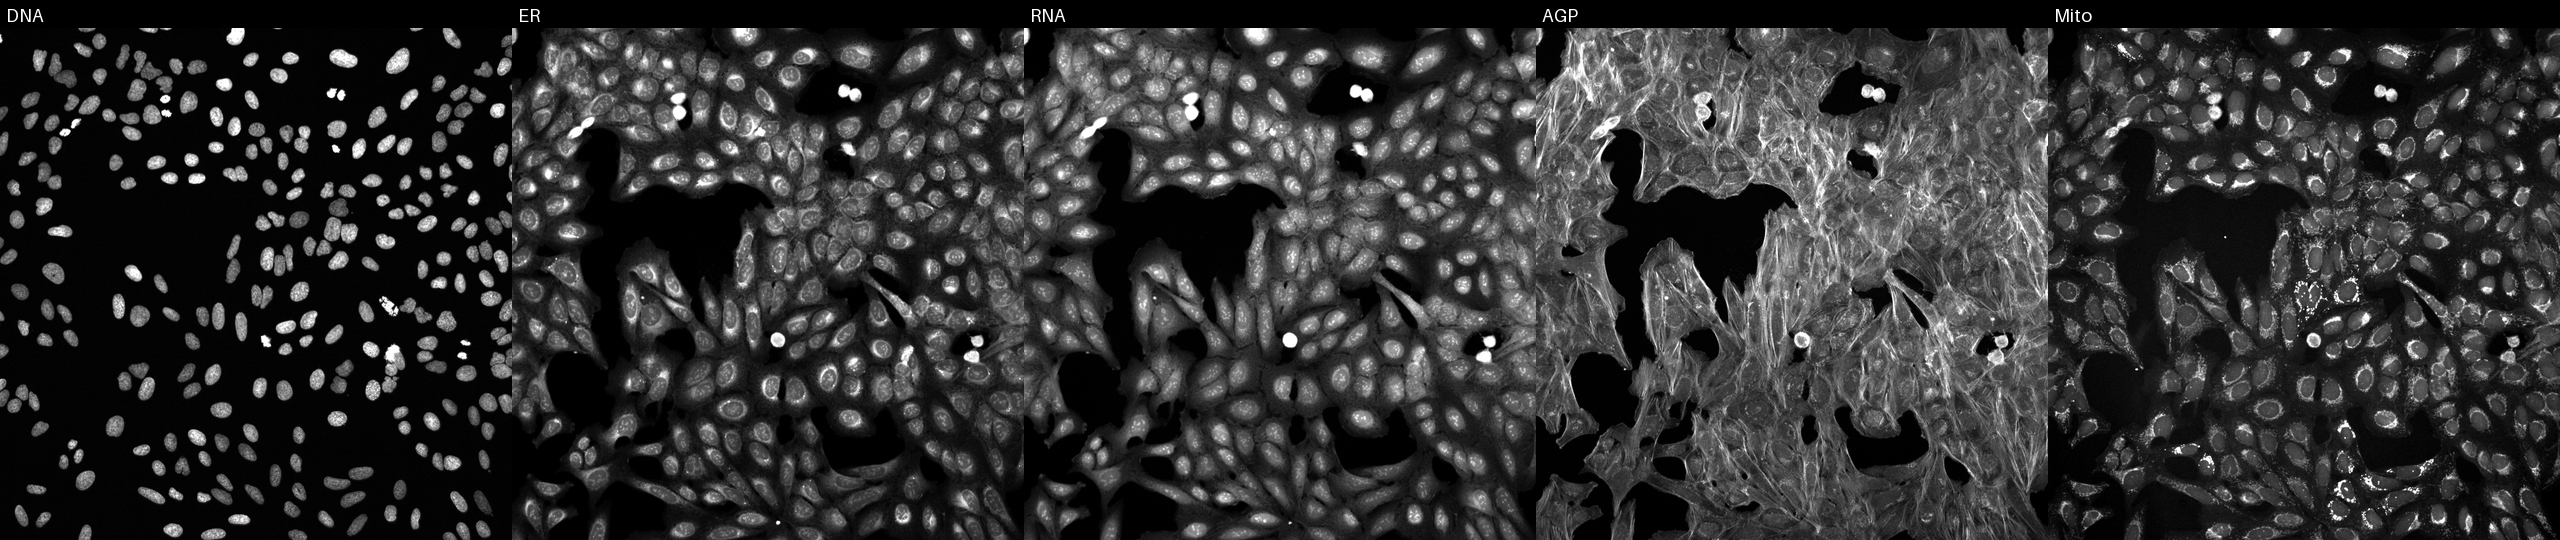
Panels show, left to right, DNA (nuclei); ER (endoplasmic reticulum); RNA (nucleoli and cytoplasmic RNA); AGP (actin cytoskeleton, Golgi, and plasma membrane); Mito (mitochondria). U2OS osteosarcoma cells exposed to a small-molecule compound (InChIKey WUEUJVPJXYRQQU-UHFFFAOYSA-N). Cell Painting assay, JUMP-CP dataset.